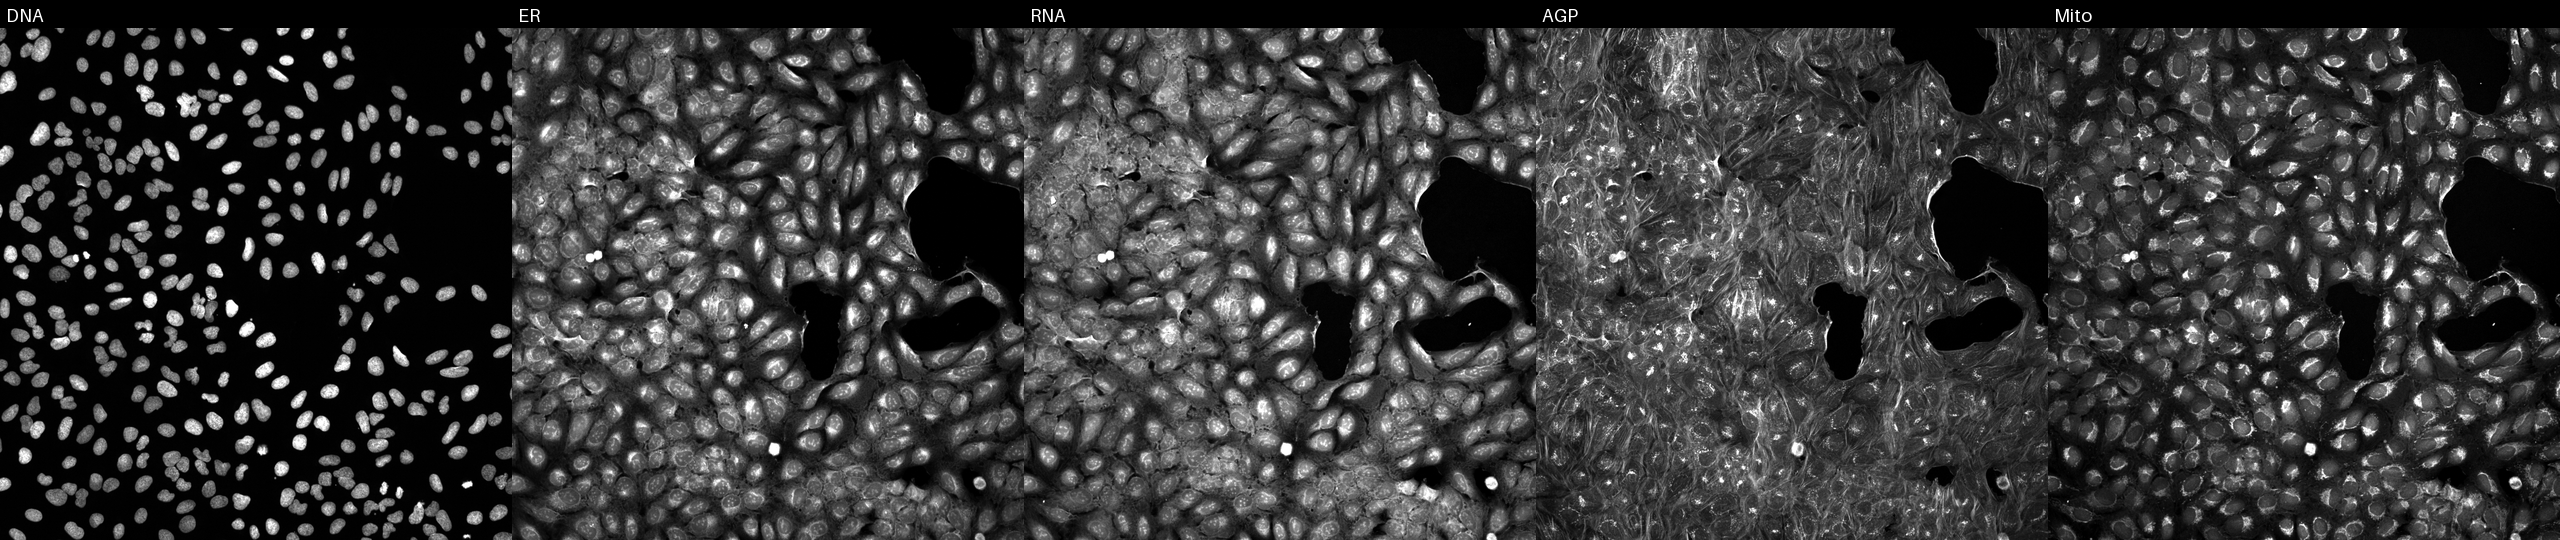
High-content fluorescence microscopy (Cell Painting). Cell line: U2OS. Perturbation: exposed to DMSO alone as a negative control (JUMP id JCP2022_033924). Panels show, left to right, DNA, ER, RNA, AGP, and Mito. Source 5, plate ACPJUM051, well I15.